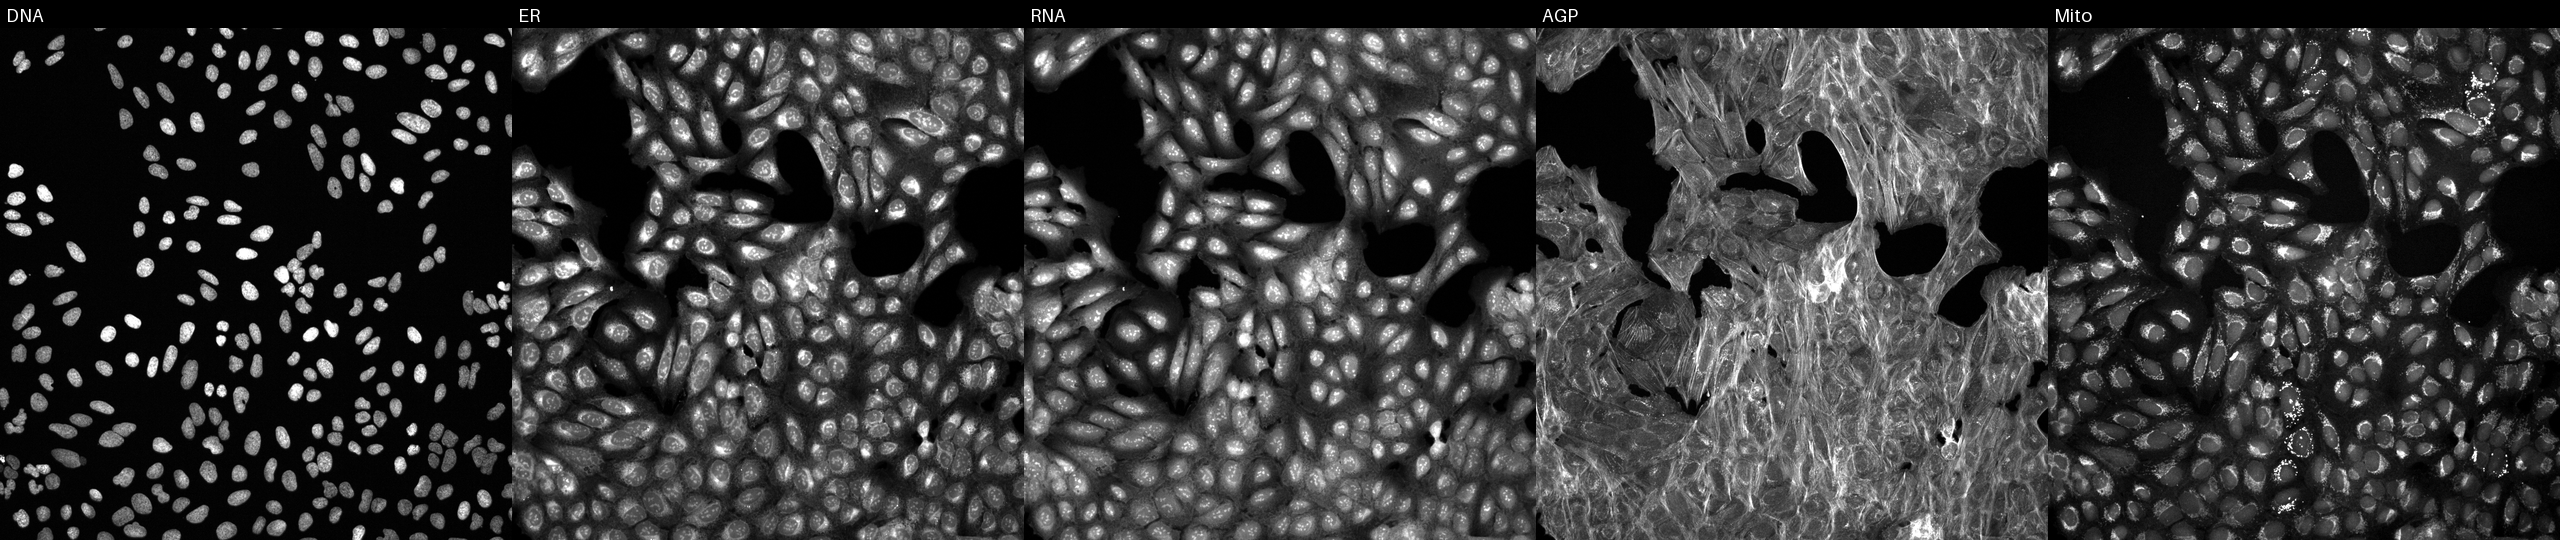
High-content fluorescence microscopy (Cell Painting). Cell line: U2OS. Perturbation: perturbed with a small-molecule compound (InChIKey IYBQOMCZKHAVJO-UHFFFAOYSA-N). The five panels, left to right, show Hoechst 33342, concanavalin A, SYTO 14, phalloidin and WGA, MitoTracker.